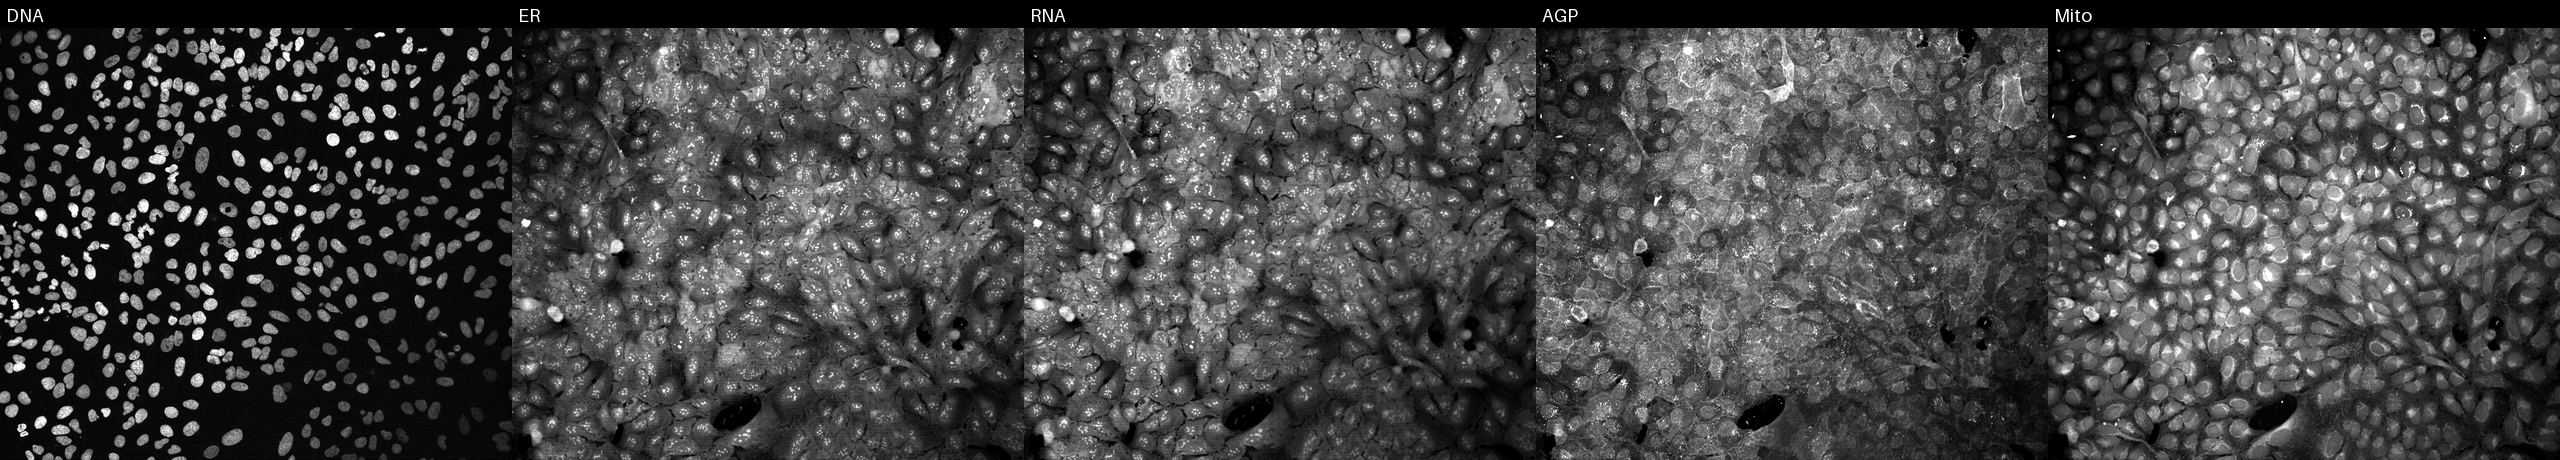
Five-channel Cell Painting image of U2OS cells CRISPR-edited to disrupt PRMT3. Panels show, left to right, Hoechst 33342, concanavalin A, SYTO 14, phalloidin and WGA, MitoTracker. Source 13, plate CP-CC9-R1-01, well G21.